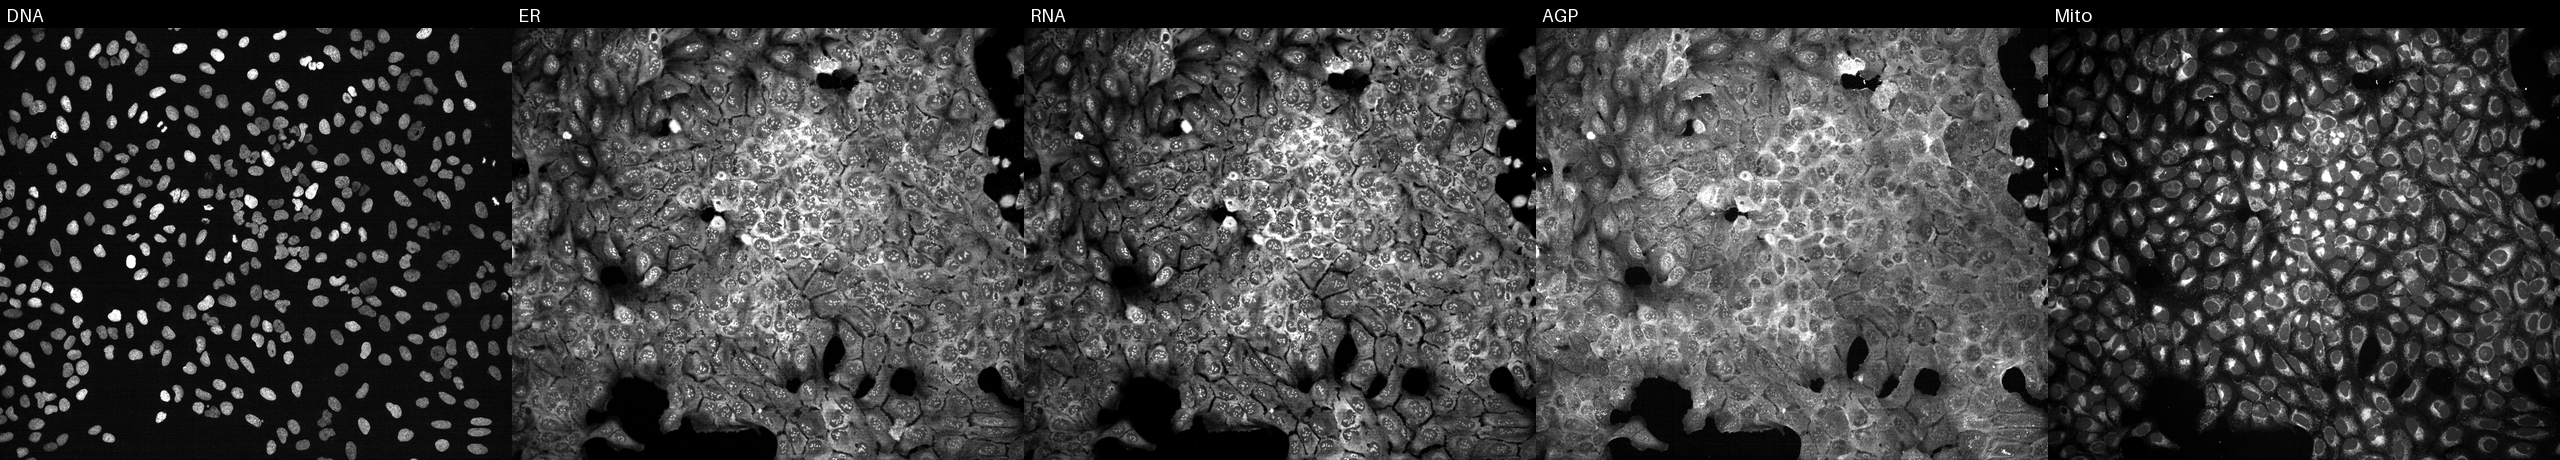
JUMP Cell Painting — CRISPR plate. U2OS cells CRISPR-edited to disrupt OAZ1. Channels (left→right): DNA (nuclei); ER (endoplasmic reticulum); RNA (nucleoli and cytoplasmic RNA); AGP (actin cytoskeleton, Golgi, and plasma membrane); Mito (mitochondria).